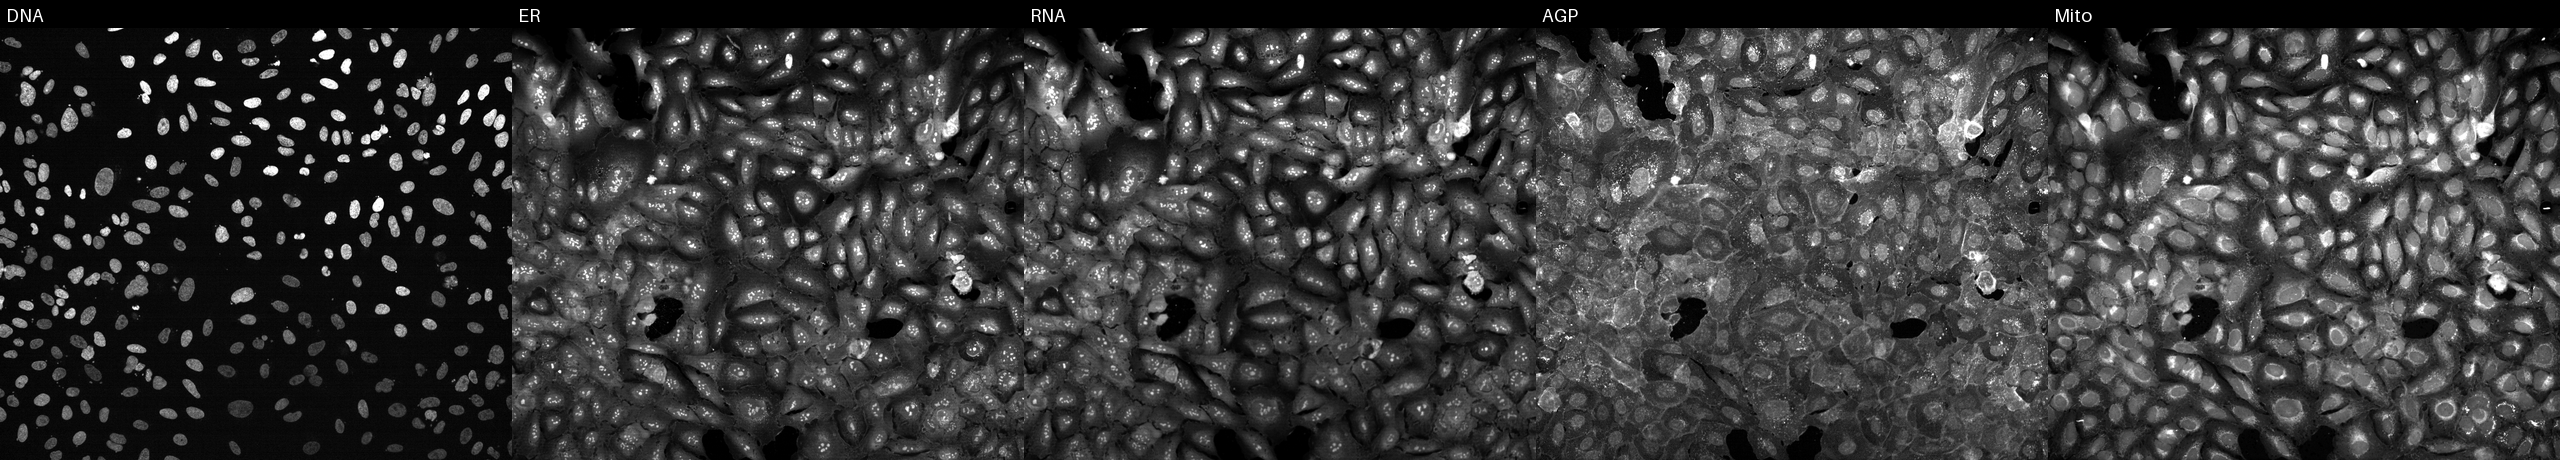
Five-channel Cell Painting image of U2OS cells following CRISPR knockout of GDAP1. From left to right: Hoechst 33342, concanavalin A, SYTO 14, phalloidin and WGA, MitoTracker.